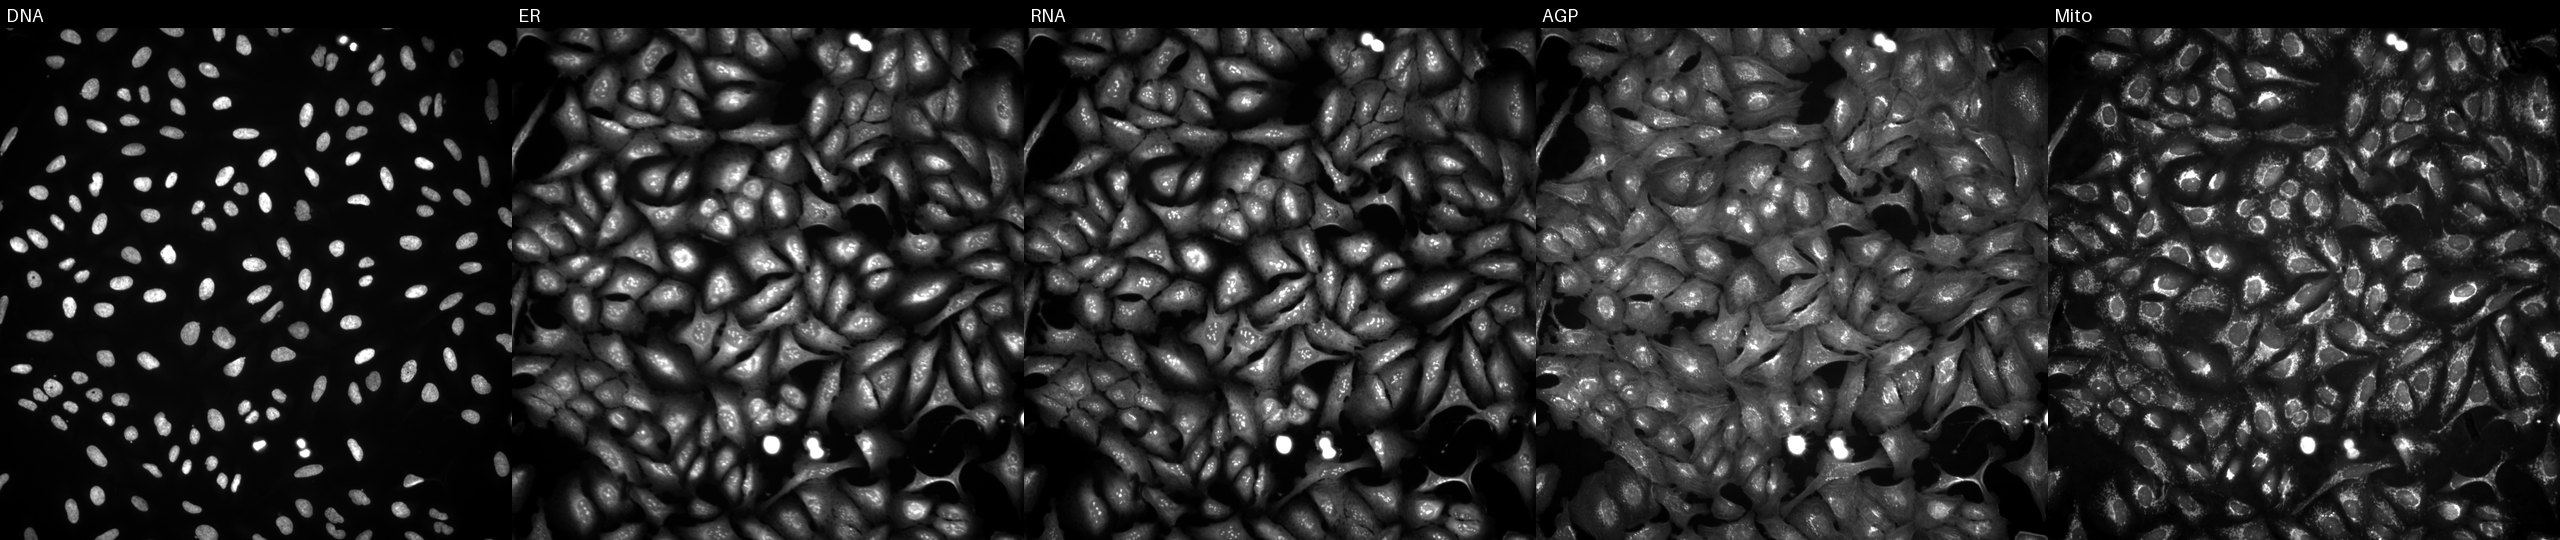
U2OS cells, Cell Painting assay, with ISOC1 overexpressed (ORF). The five panels, left to right, show DNA, ER, RNA, AGP, and Mito. Each panel is percentile-stretched 16-bit fluorescence. Source 4, plate BR00124787, well L06.